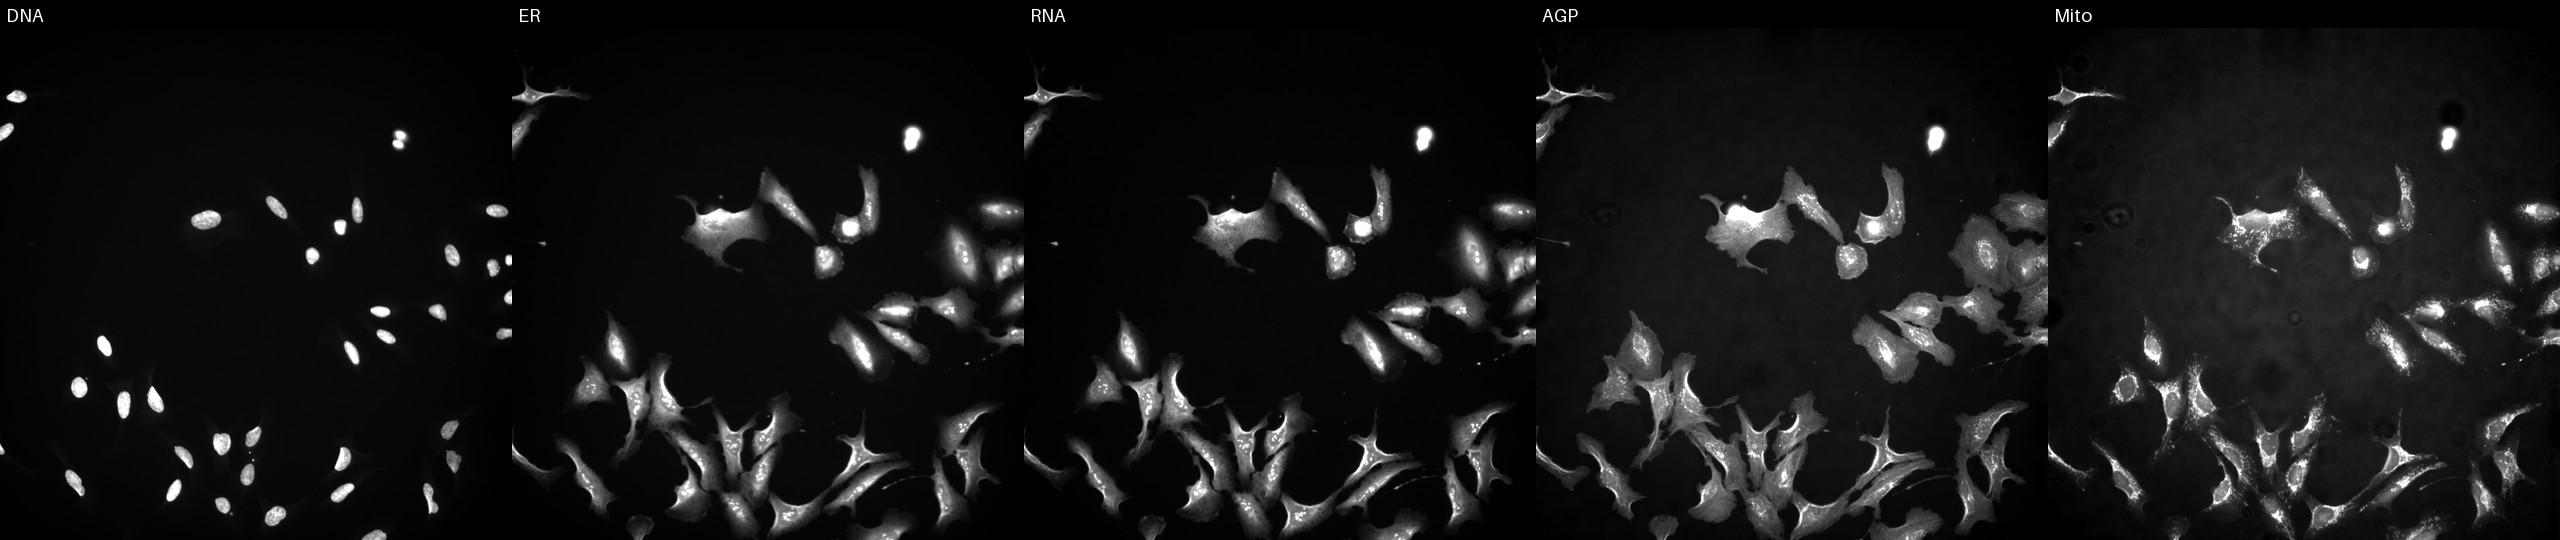
JUMP Cell Painting — ORF plate. U2OS cells transduced with an ORF construct for EID1 (JUMP id JCP2022_902661). The five panels, left to right, show Hoechst 33342, concanavalin A, SYTO 14, phalloidin and WGA, MitoTracker.